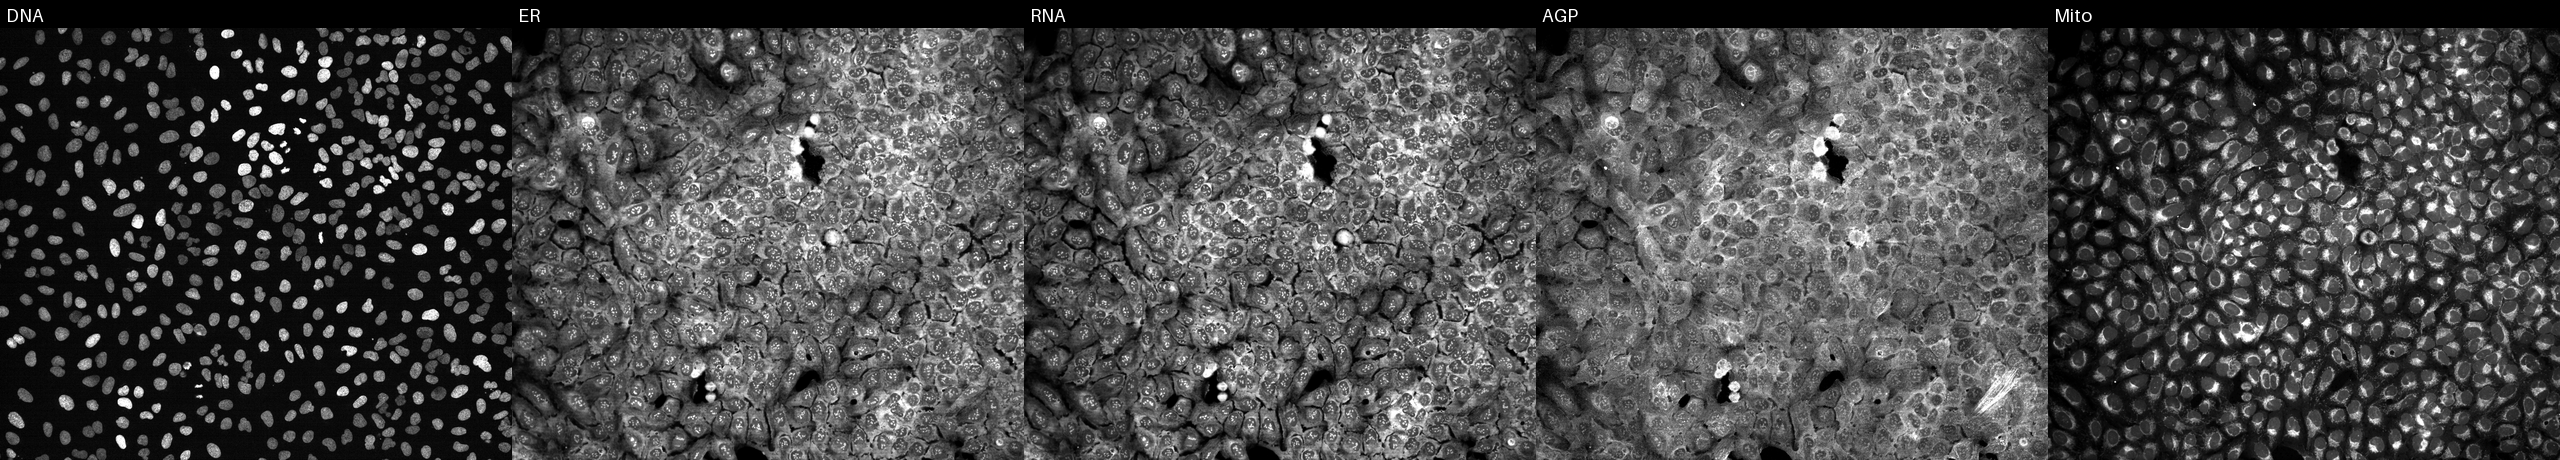
The five panels, left to right, show DNA (nuclei); ER (endoplasmic reticulum); RNA (nucleoli and cytoplasmic RNA); AGP (actin cytoskeleton, Golgi, and plasma membrane); Mito (mitochondria). U2OS osteosarcoma cells CRISPR-edited to disrupt NCEH1. Cell Painting assay, JUMP-CP dataset. Source 13, plate CP-CC9-R3-02, well H12.